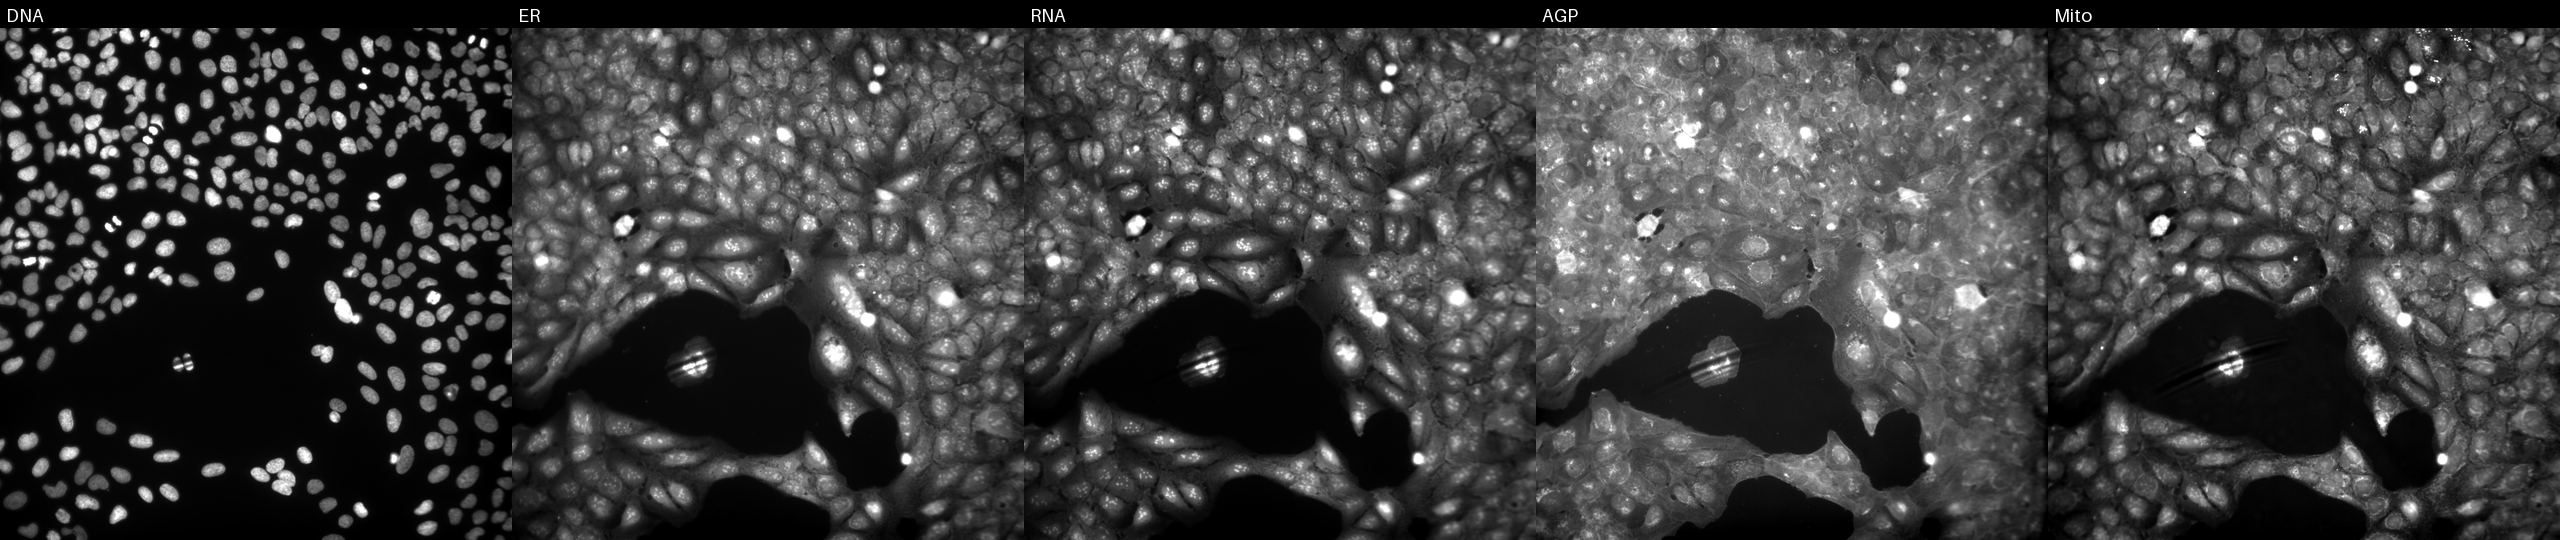
Channels (left→right): Hoechst 33342, concanavalin A, SYTO 14, phalloidin and WGA, MitoTracker. U2OS osteosarcoma cells perturbed with a small-molecule compound (InChIKey HCFFDRZPGDPZMN-UHFFFAOYSA-N). Cell Painting assay, JUMP-CP dataset. Source 9, plate GR00003382, well K44.